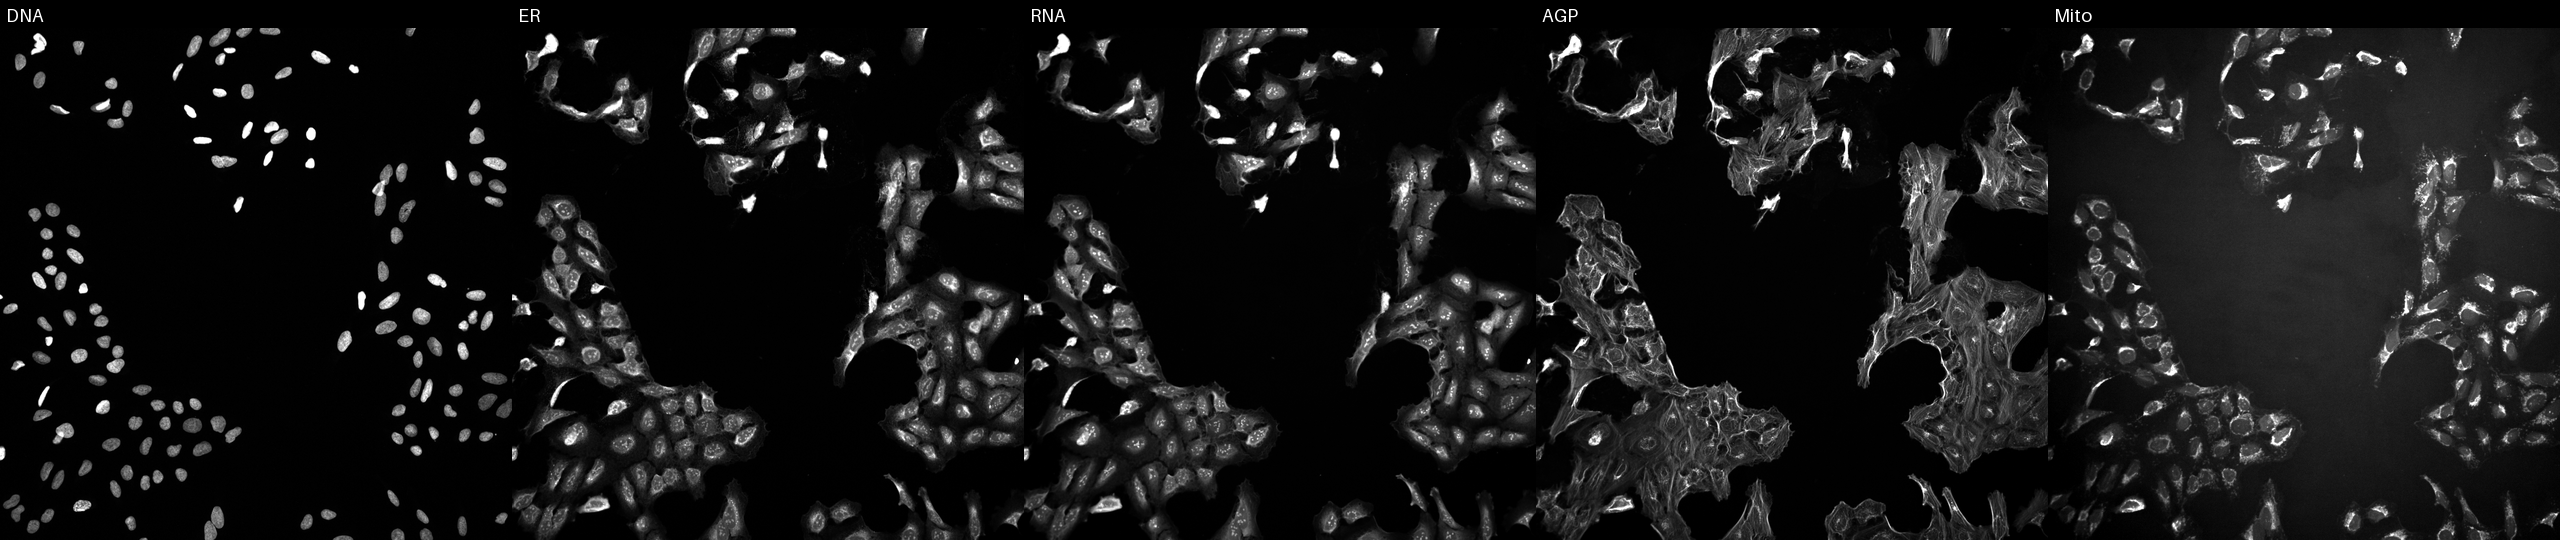
U2OS cells, Cell Painting assay, exposed to DMSO alone as a negative control (JUMP id JCP2022_033924). From left to right: Hoechst 33342, concanavalin A, SYTO 14, phalloidin and WGA, MitoTracker. Each panel is percentile-stretched 16-bit fluorescence.